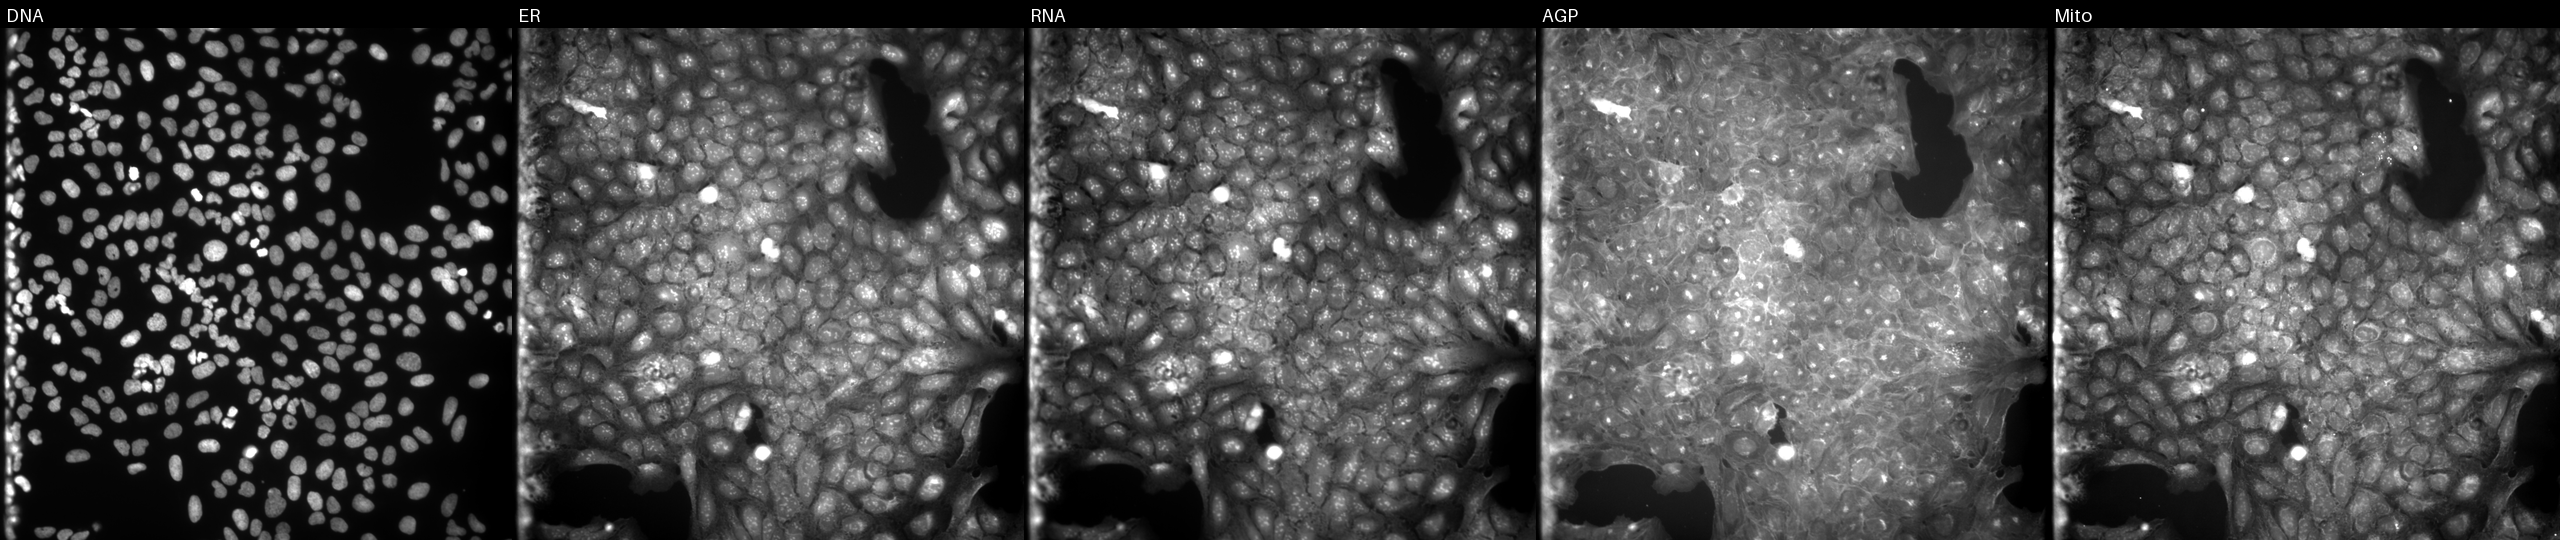
U2OS cells, Cell Painting assay, perturbed with a small-molecule compound (JUMP id JCP2022_087966). From left to right: DNA (nuclei); ER (endoplasmic reticulum); RNA (nucleoli and cytoplasmic RNA); AGP (actin cytoskeleton, Golgi, and plasma membrane); Mito (mitochondria). Each panel is percentile-stretched 16-bit fluorescence.